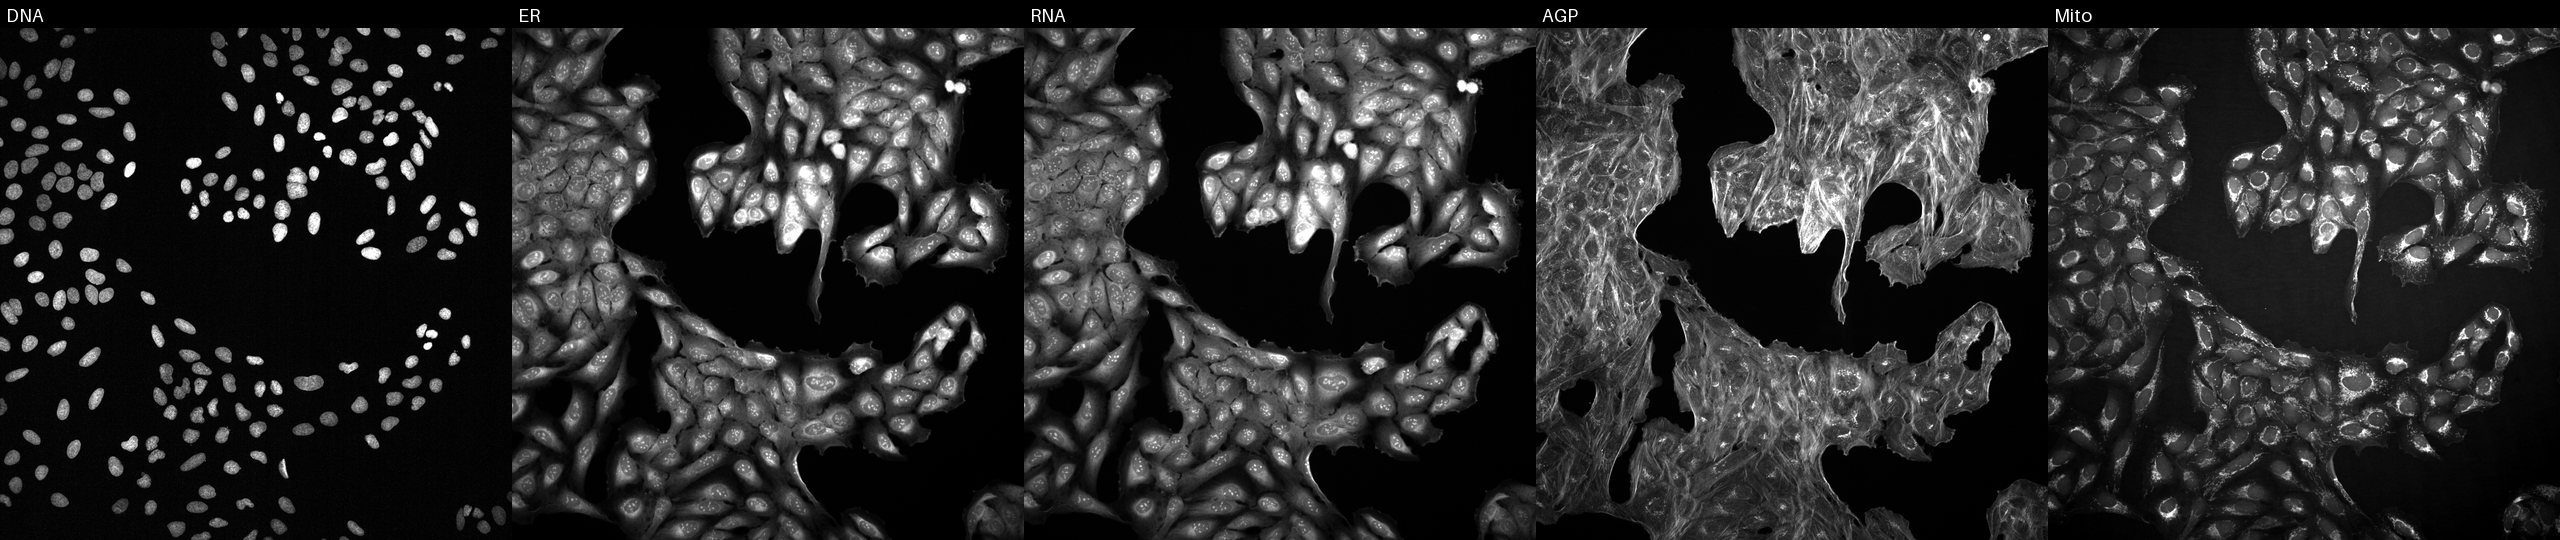
The five panels, left to right, show DNA, ER, RNA, AGP, and Mito. U2OS osteosarcoma cells perturbed with a small-molecule compound (InChIKey ADBYHYYLNFXBAF-UHFFFAOYSA-N) [SMILES: Cn1c(=O)c2c(SCC(=O)N3CCOCC3)ccnc2n(C)c1=O]. Cell Painting assay, JUMP-CP dataset.